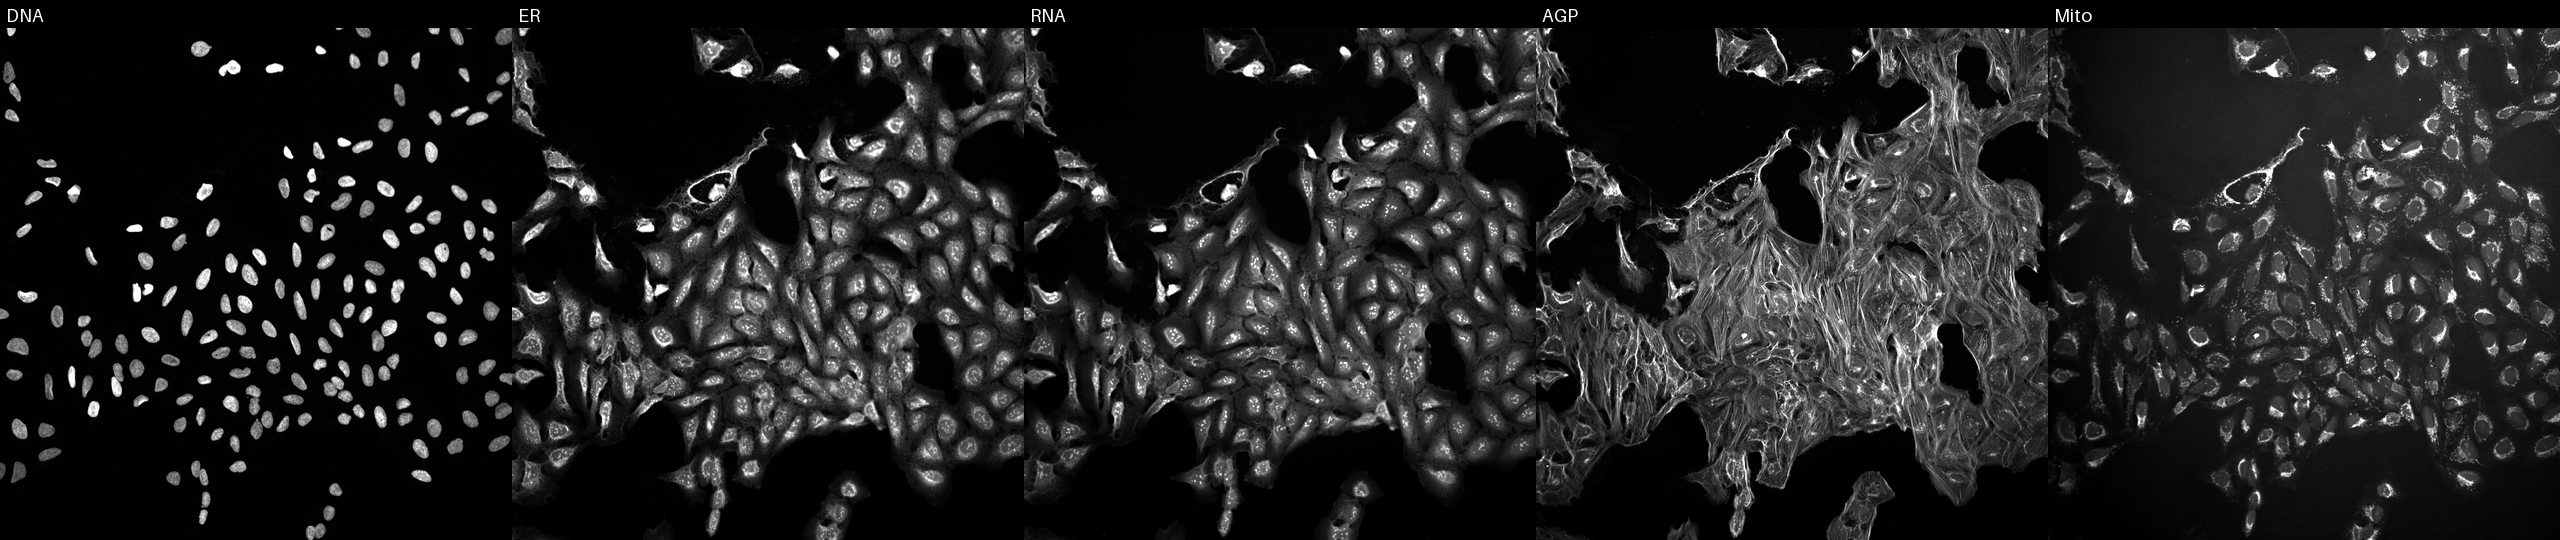
JUMP Cell Painting — TARGET2 plate. U2OS cells exposed to a small-molecule compound (InChIKey XXRCUYVCPSWGCC-UHFFFAOYSA-N) (JUMP id JCP2022_106722). Panels show, left to right, DNA, ER, RNA, AGP, and Mito. Source 10, plate Dest210727-153003, well E11.